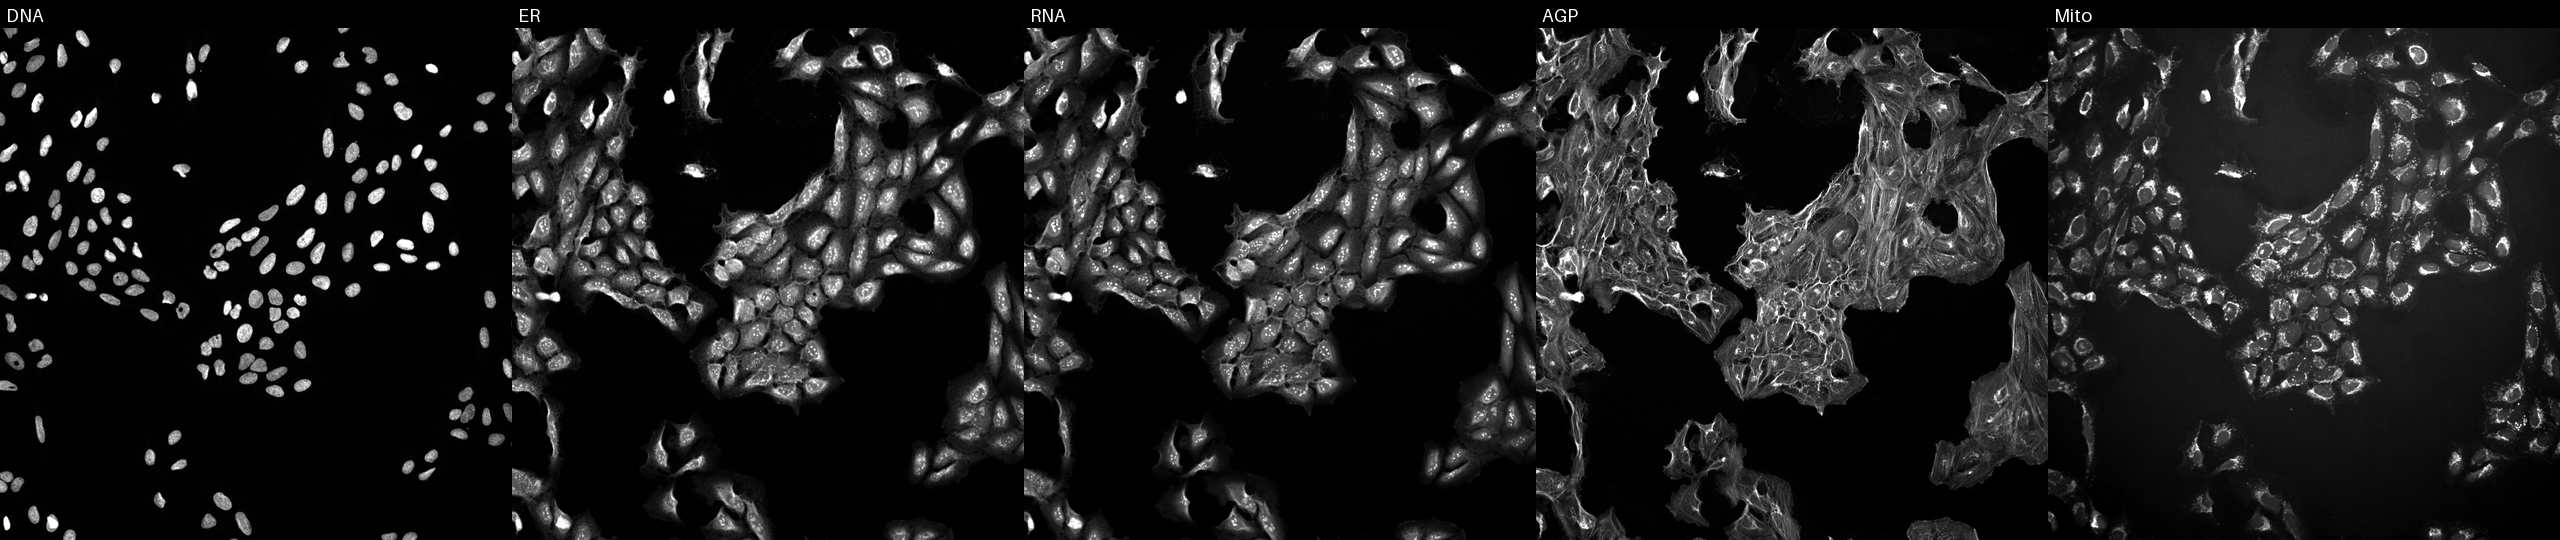
Channels (left→right): DNA (nuclei); ER (endoplasmic reticulum); RNA (nucleoli and cytoplasmic RNA); AGP (actin cytoskeleton, Golgi, and plasma membrane); Mito (mitochondria). U2OS osteosarcoma cells exposed to DMSO alone as a negative control. Cell Painting assay, JUMP-CP dataset. Source 10, plate Dest210726-160150, well H06.